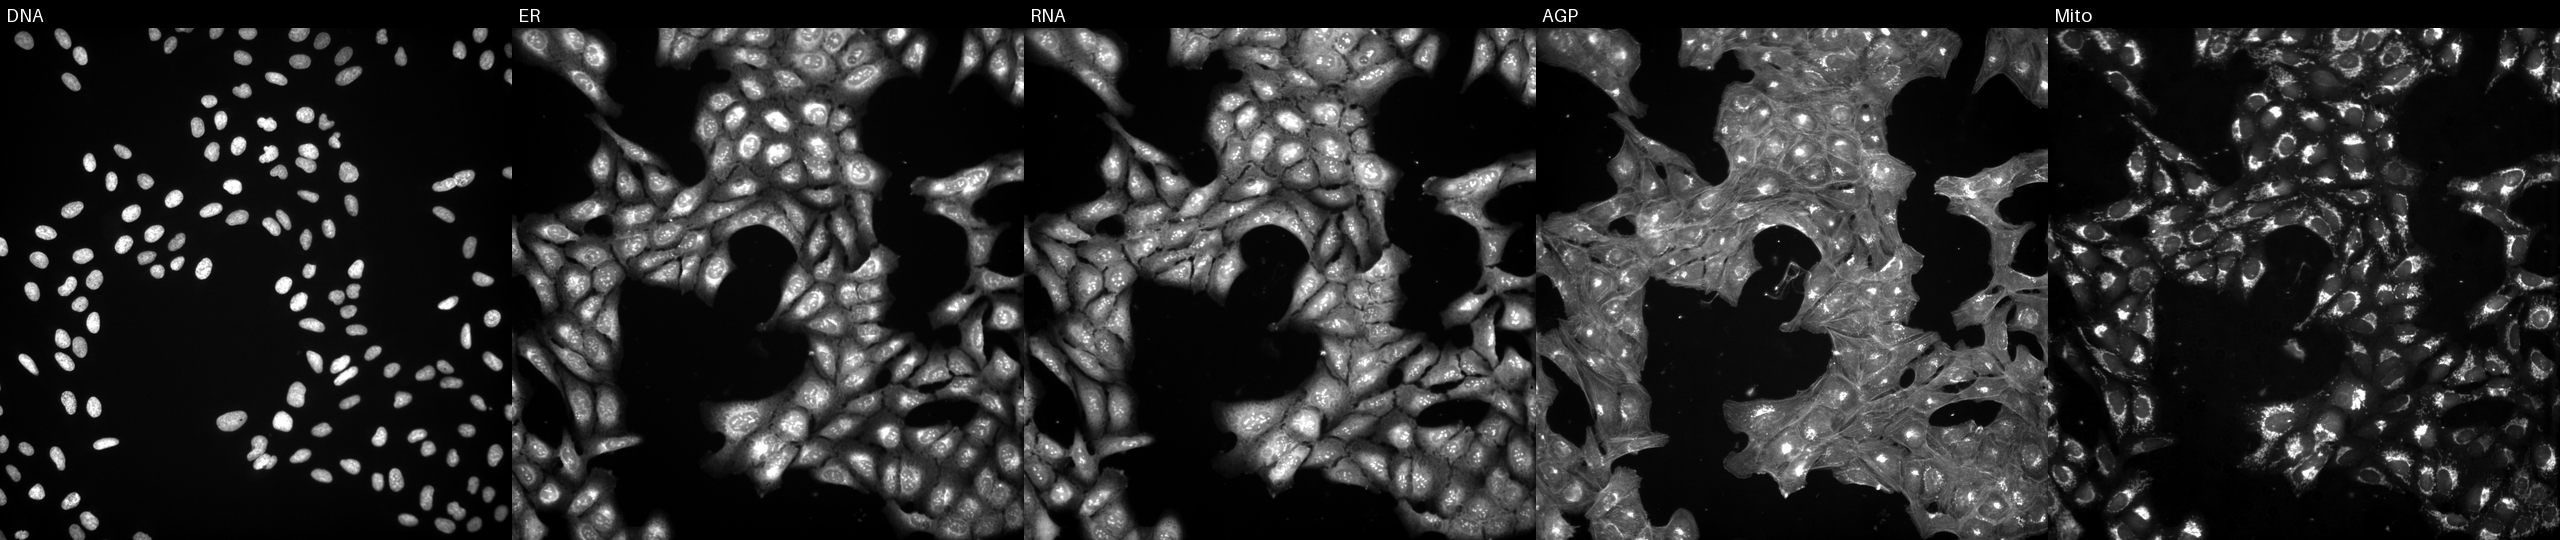
From left to right: DNA, ER, RNA, AGP, and Mito. U2OS osteosarcoma cells exposed to a small-molecule compound (InChIKey PMXMIIMHBWHSKN-UHFFFAOYSA-N) (JUMP id JCP2022_069672). Cell Painting assay, JUMP-CP dataset.